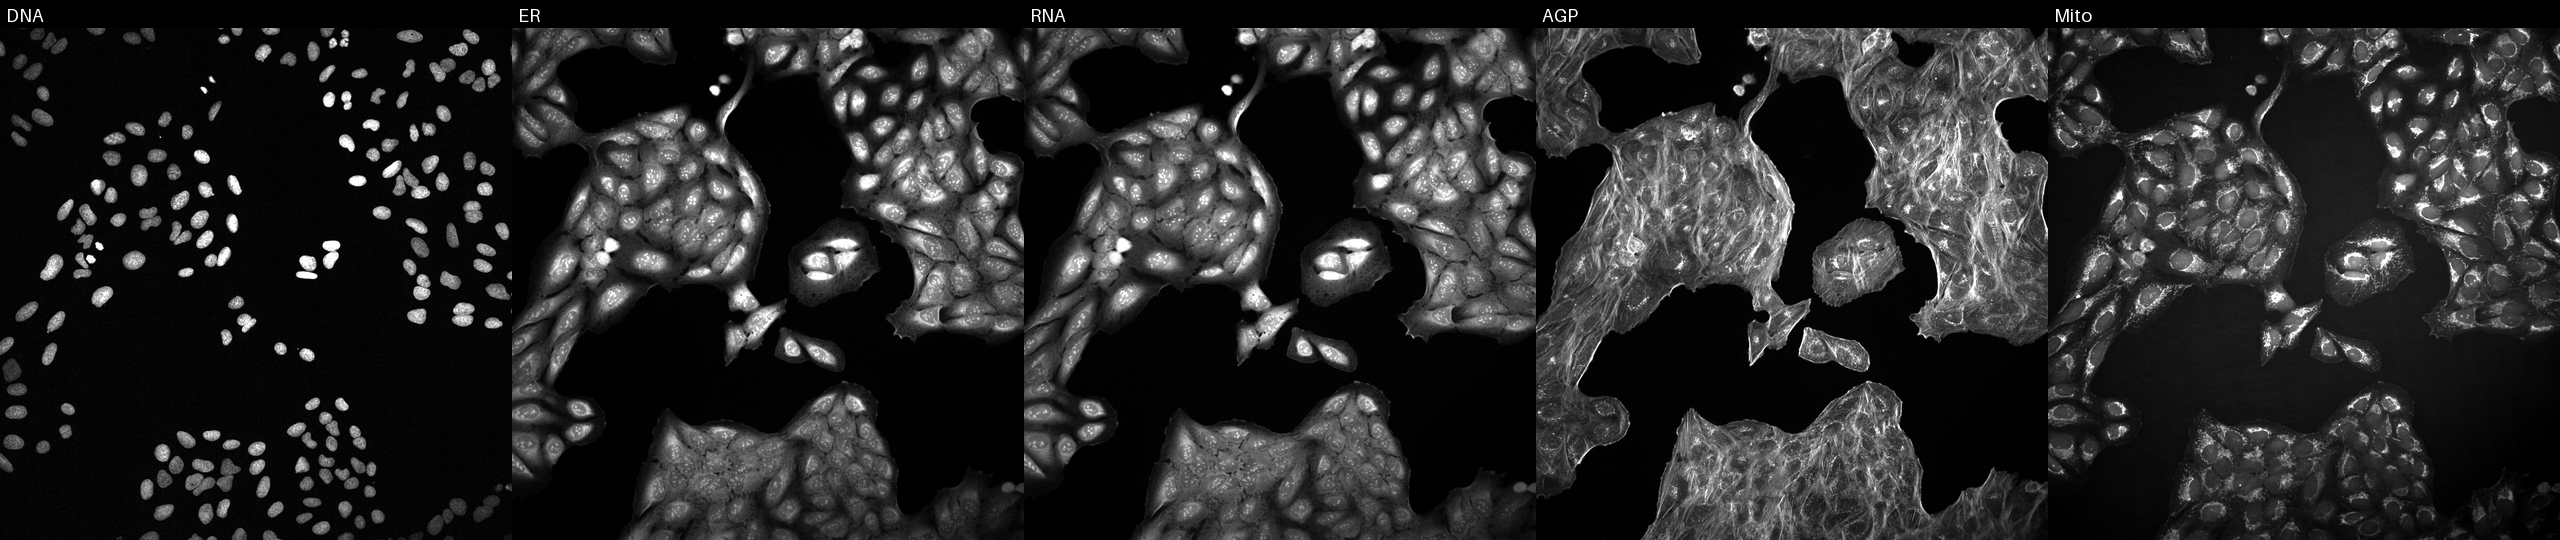
From left to right: DNA, ER, RNA, AGP, and Mito. U2OS osteosarcoma cells with an unidentified perturbation (not annotated in JUMP metadata). Cell Painting assay, JUMP-CP dataset. Source 2, plate 1053601763, well N18.